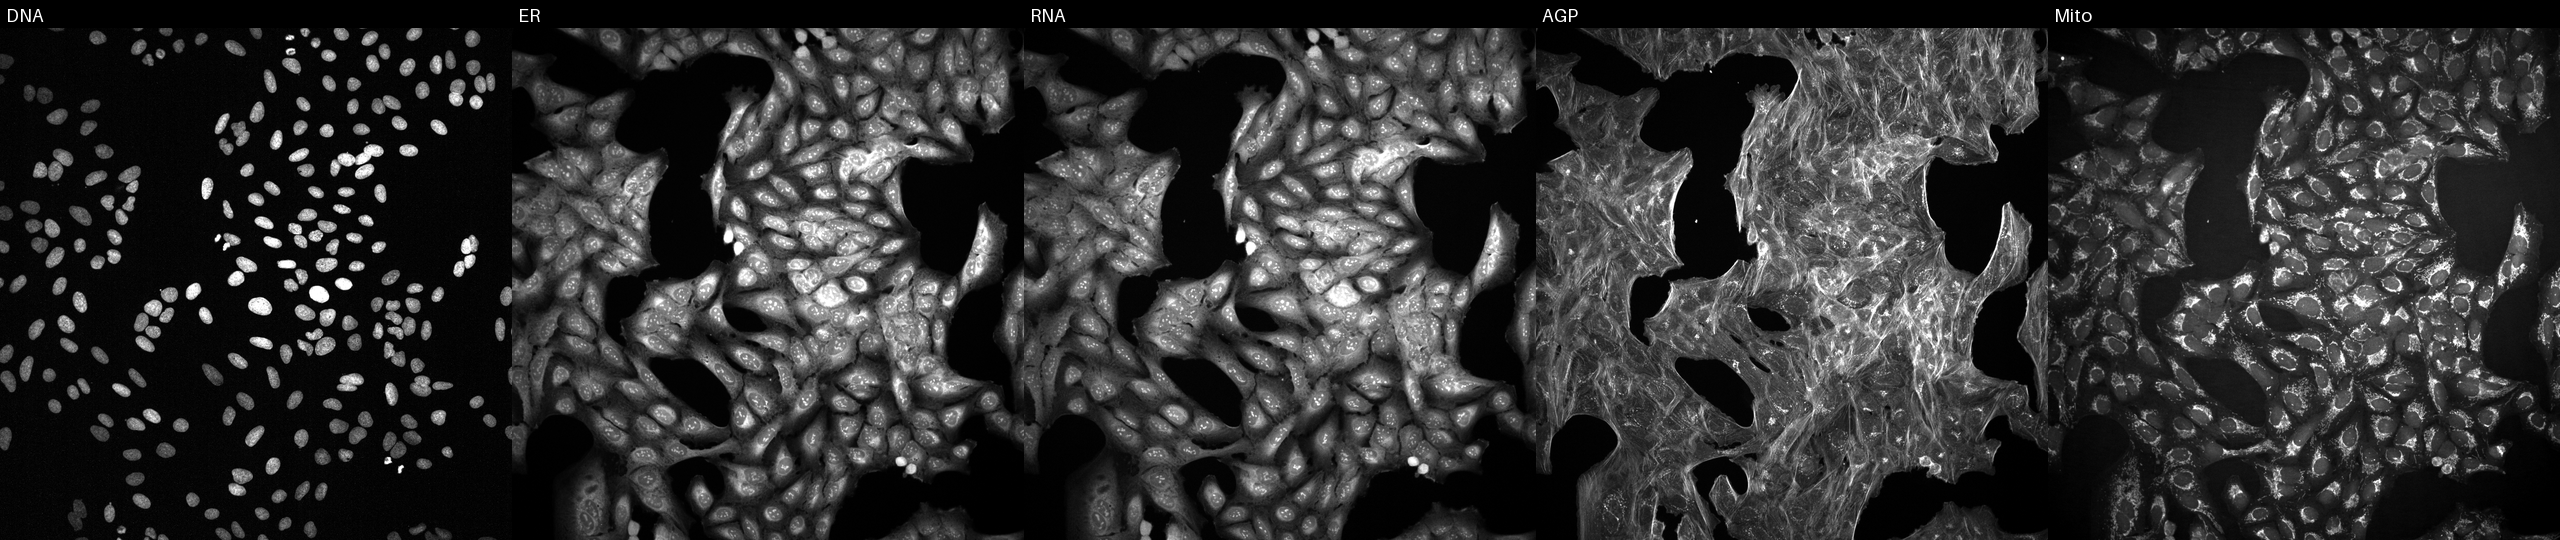
U2OS cells, Cell Painting assay, treated with dexamethasone (positive-control compound) (JUMP id JCP2022_025848). Channels (left→right): DNA (nuclei); ER (endoplasmic reticulum); RNA (nucleoli and cytoplasmic RNA); AGP (actin cytoskeleton, Golgi, and plasma membrane); Mito (mitochondria). Each panel is percentile-stretched 16-bit fluorescence.